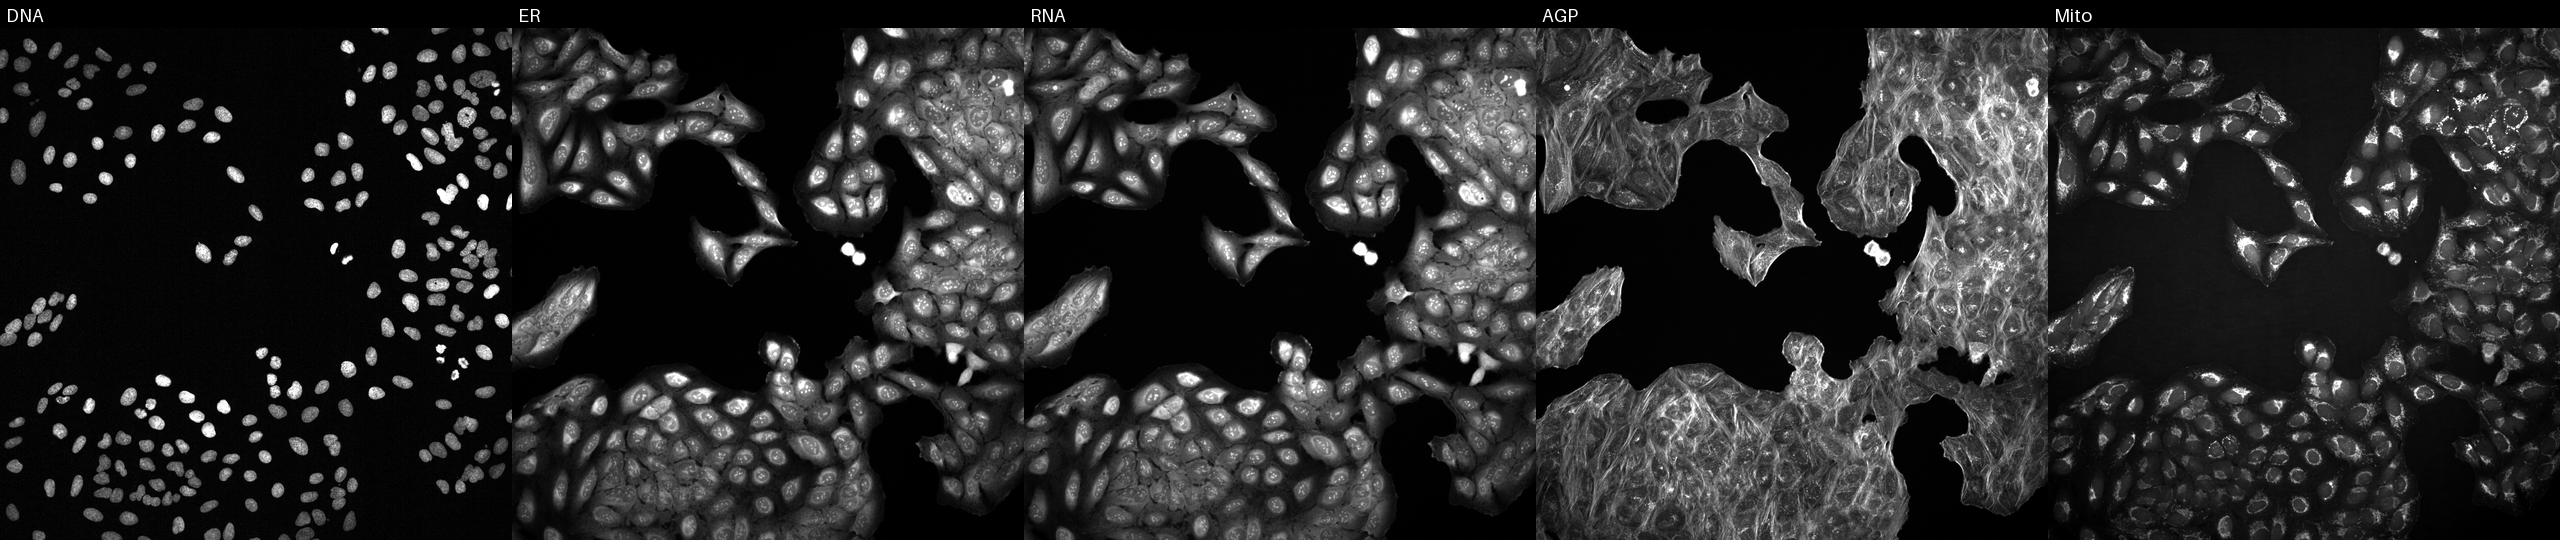
U2OS cells, Cell Painting assay, with an unidentified perturbation (not annotated in JUMP metadata). The five panels, left to right, show Hoechst 33342, concanavalin A, SYTO 14, phalloidin and WGA, MitoTracker. Each panel is percentile-stretched 16-bit fluorescence.